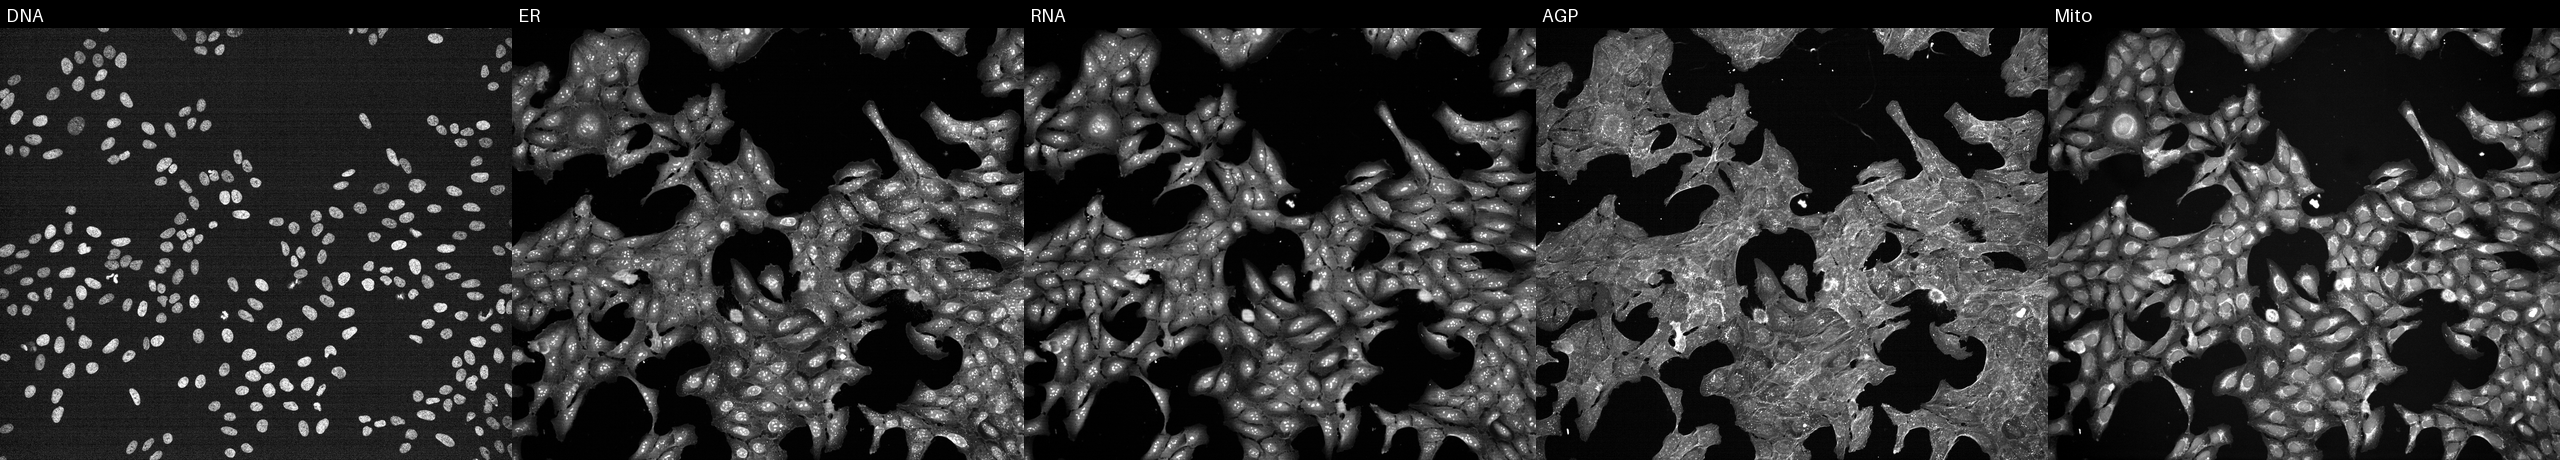
Five-channel Cell Painting image of U2OS cells exposed to a small-molecule compound (JUMP id JCP2022_057881). From left to right: Hoechst 33342, concanavalin A, SYTO 14, phalloidin and WGA, MitoTracker.